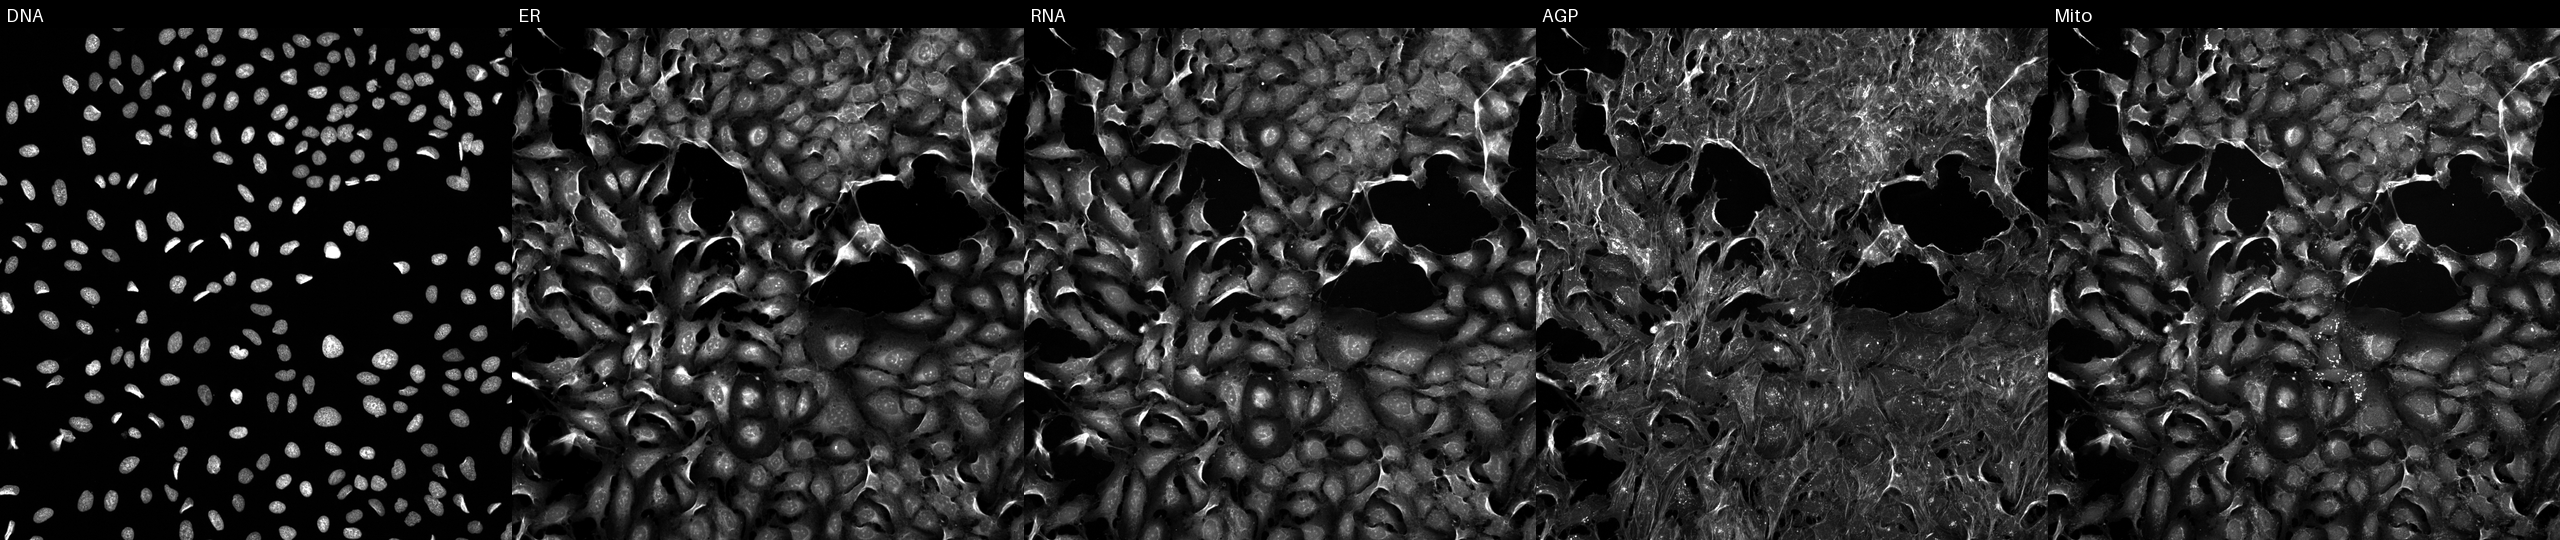
Five-channel Cell Painting image of U2OS cells exposed to the positive-control compound FK-866 (JUMP id JCP2022_046054). Panels show, left to right, DNA, ER, RNA, AGP, and Mito.